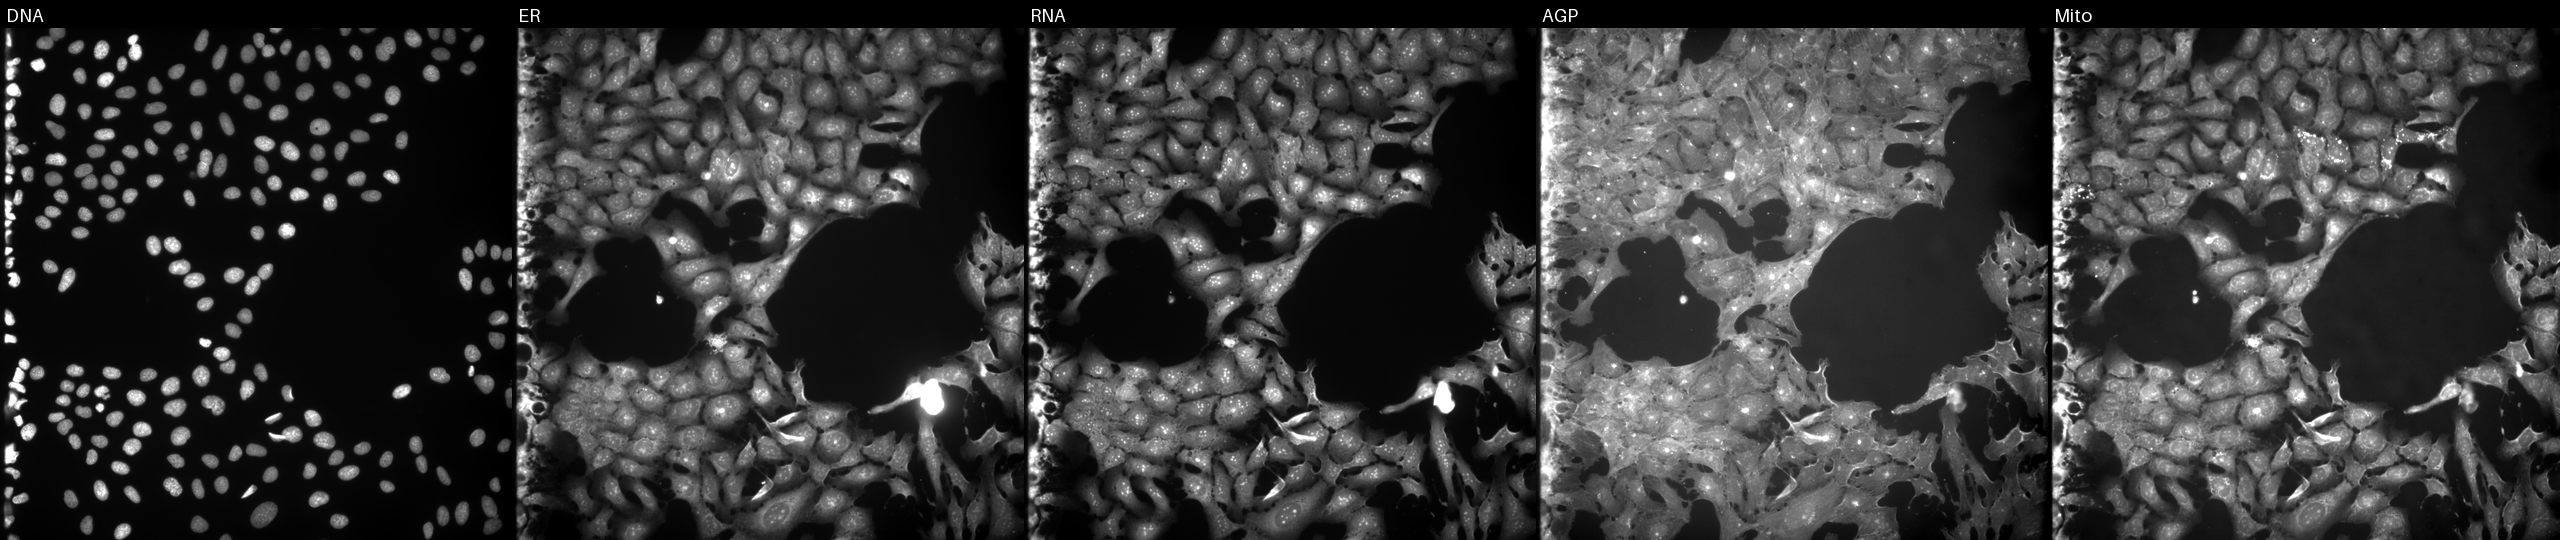
High-content fluorescence microscopy (Cell Painting). Cell line: U2OS. Perturbation: treated with FK-866 (positive-control compound). Channels (left→right): DNA (nuclei); ER (endoplasmic reticulum); RNA (nucleoli and cytoplasmic RNA); AGP (actin cytoskeleton, Golgi, and plasma membrane); Mito (mitochondria). Source 9, plate GR00003381, well D24.